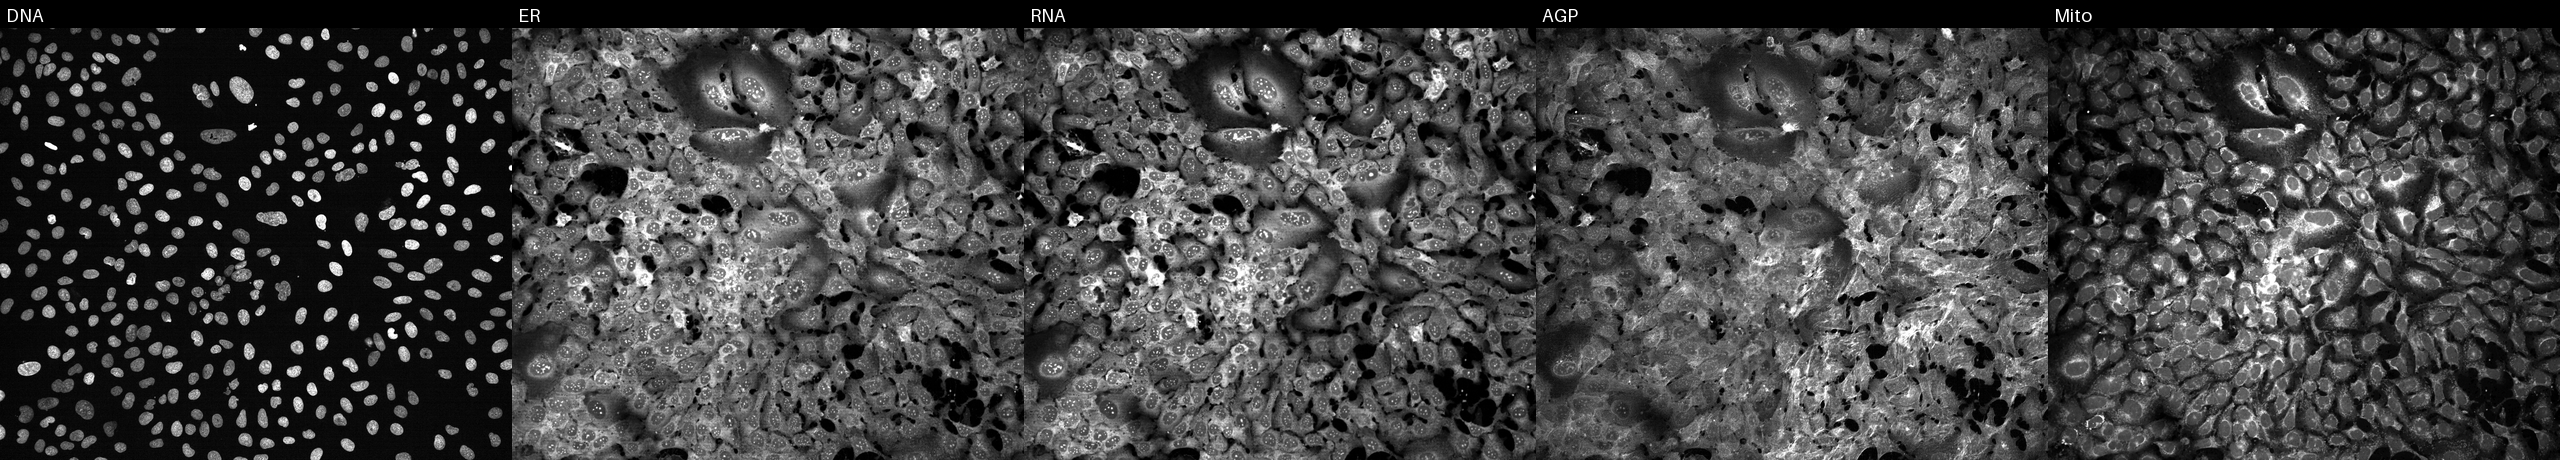
Panels show, left to right, DNA, ER, RNA, AGP, and Mito. U2OS osteosarcoma cells treated with FK-866 (positive-control compound) (JUMP id JCP2022_046054). Cell Painting assay, JUMP-CP dataset. Source 13, plate CP-CC9-R2-01, well M24.